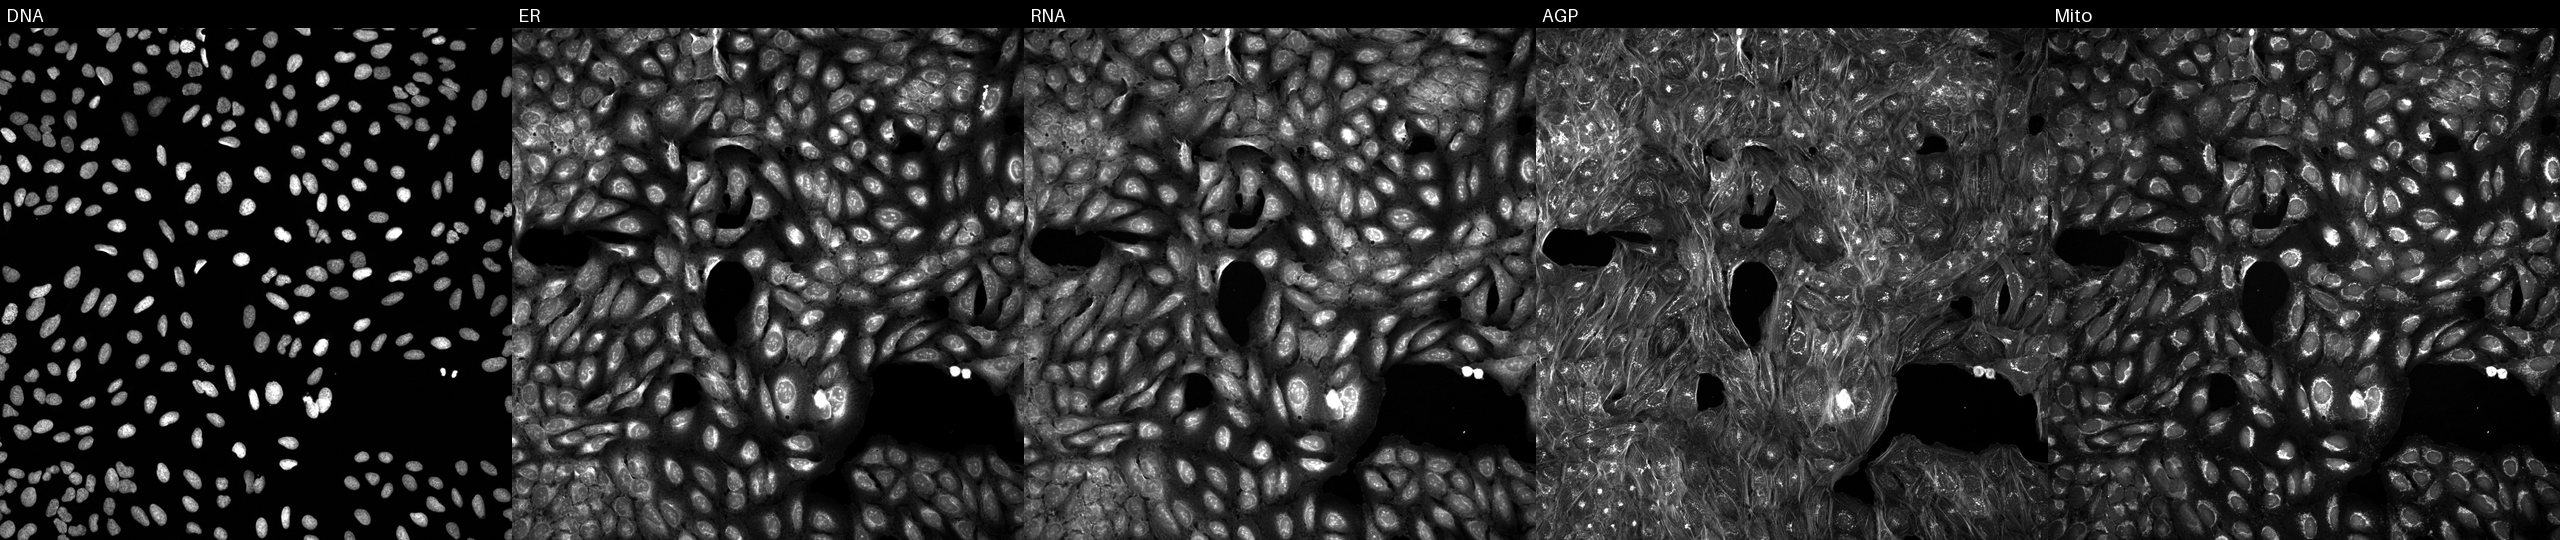
U2OS cells, Cell Painting assay, exposed to DMSO alone as a negative control (JUMP id JCP2022_033924). Panels show, left to right, Hoechst 33342, concanavalin A, SYTO 14, phalloidin and WGA, MitoTracker. Each panel is percentile-stretched 16-bit fluorescence.